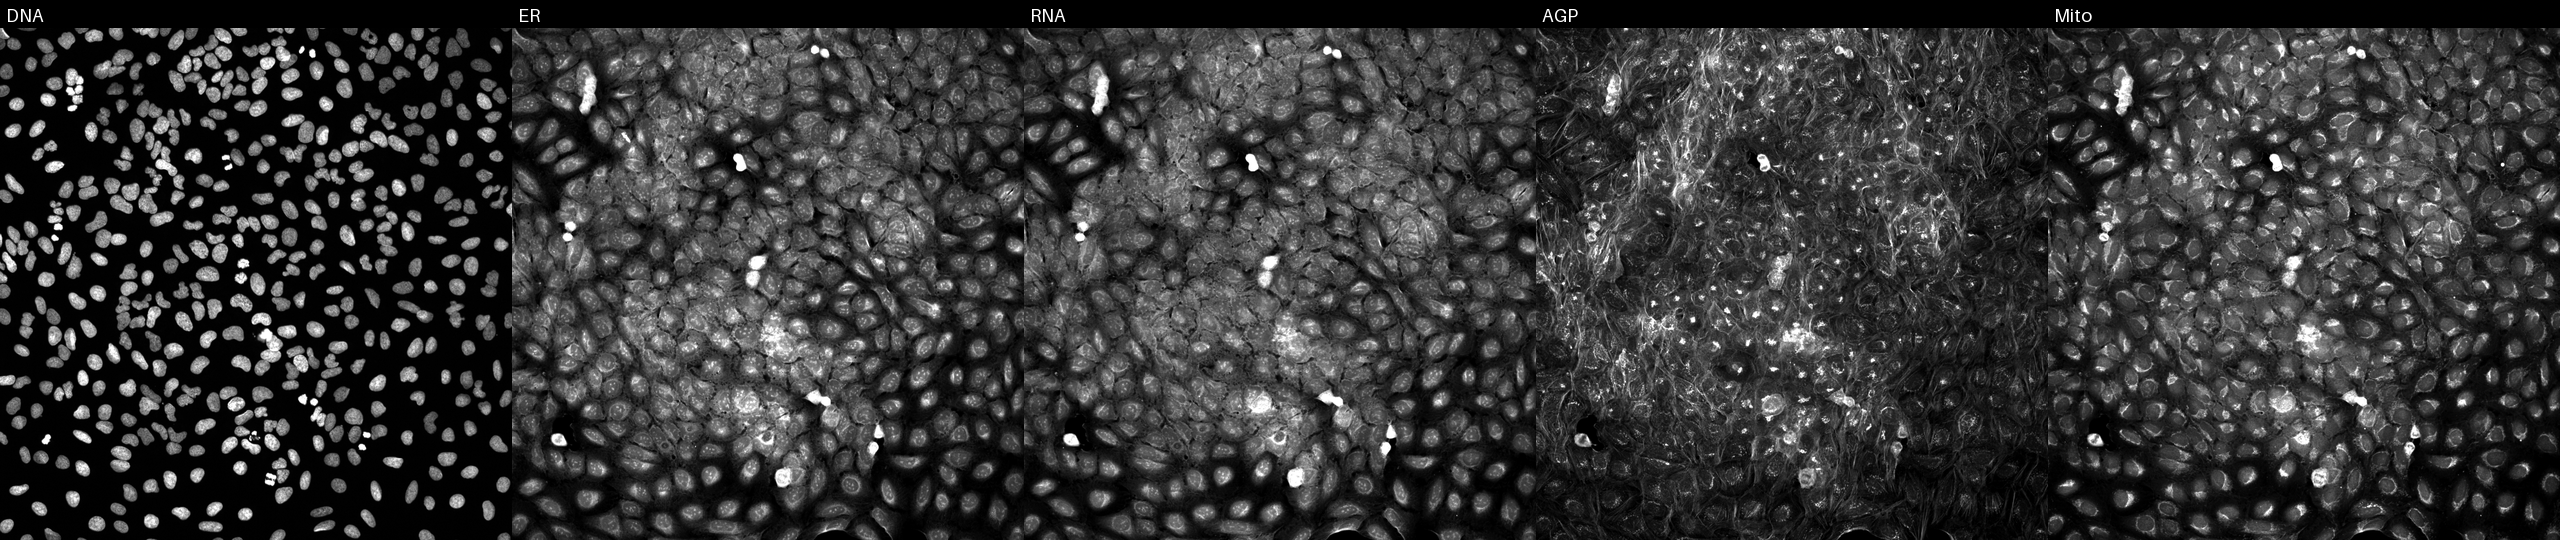
High-content fluorescence microscopy (Cell Painting). Cell line: U2OS. Perturbation: treated with a small-molecule compound (JUMP id JCP2022_071423). Panels show, left to right, DNA, ER, RNA, AGP, and Mito.